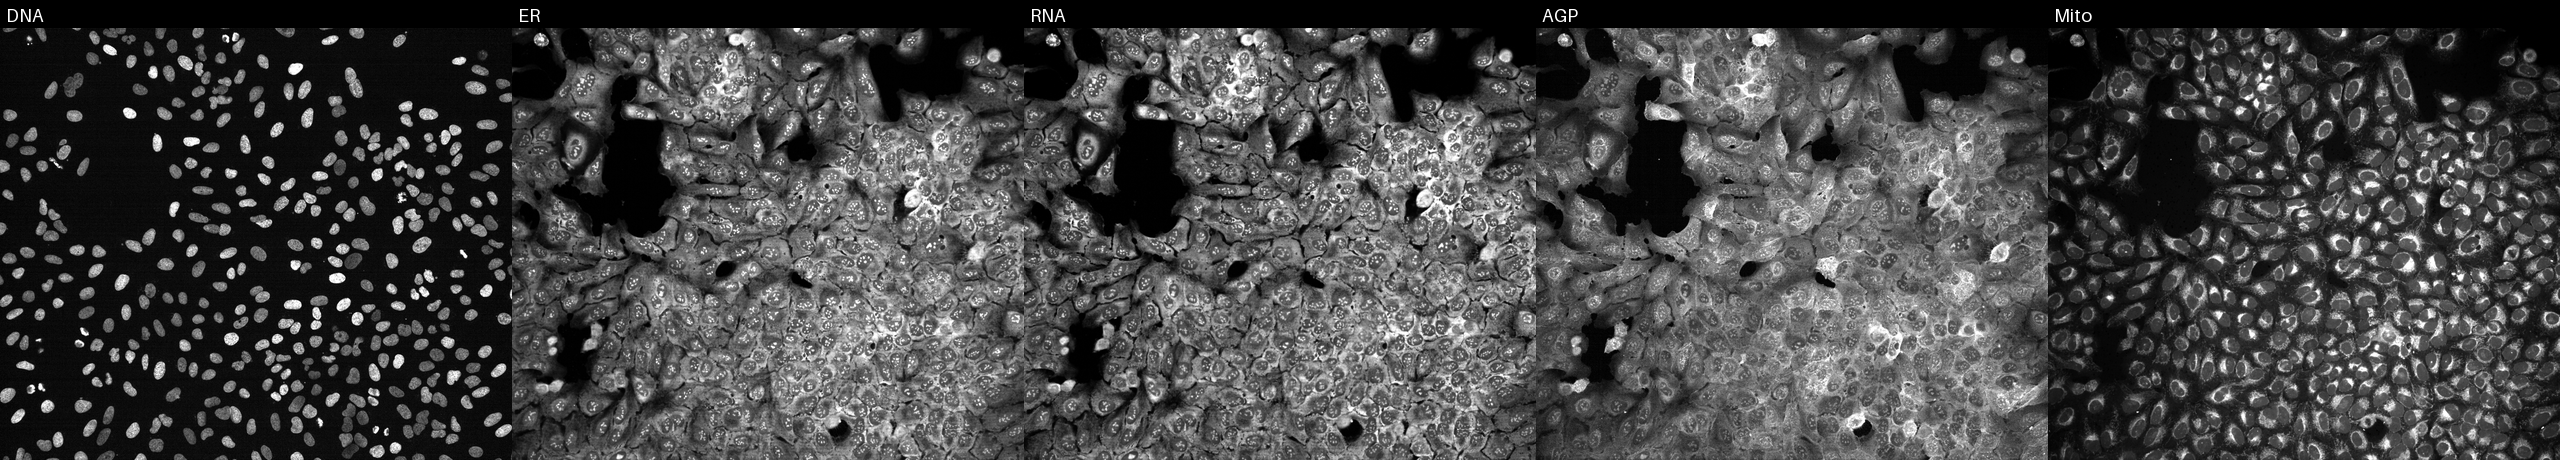
High-content fluorescence microscopy (Cell Painting). Cell line: U2OS. Perturbation: CRISPR-edited to disrupt SLC29A1. Panels show, left to right, DNA (nuclei); ER (endoplasmic reticulum); RNA (nucleoli and cytoplasmic RNA); AGP (actin cytoskeleton, Golgi, and plasma membrane); Mito (mitochondria).